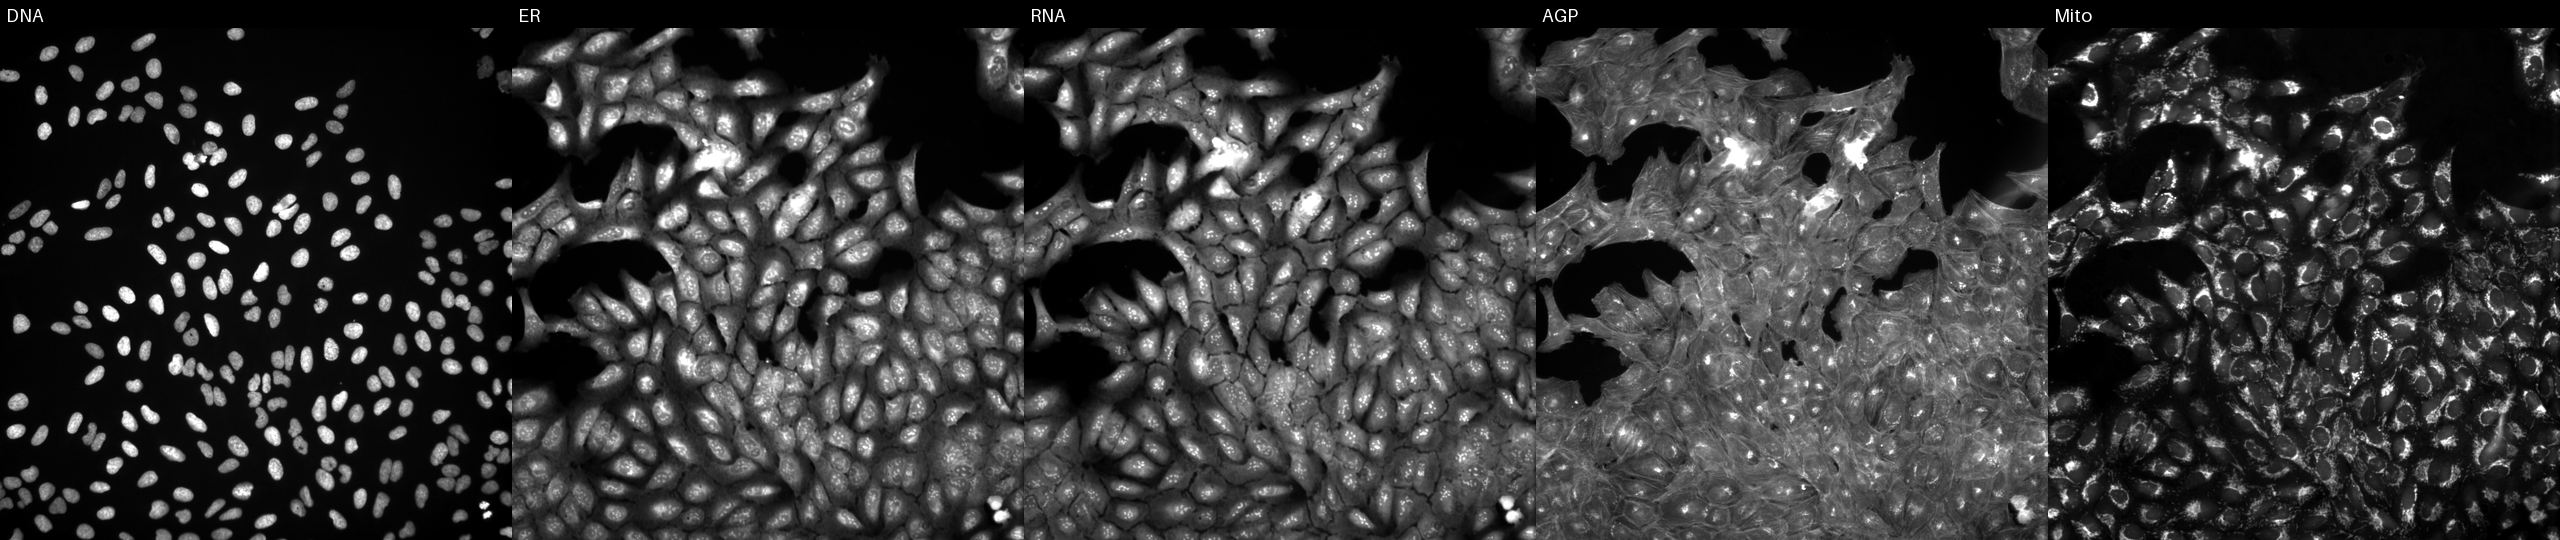
Five-channel Cell Painting image of U2OS cells treated with a small-molecule compound (InChIKey WJBLNOPPDWQMCH-UHFFFAOYSA-N) [SMILES: C=C1CCC2(O)C3Cc4ccc(O)c5c4C2(CCN3CC2CC2)C1O5]. Panels show, left to right, DNA, ER, RNA, AGP, and Mito. Source 3, plate JCPQC051, well O02.